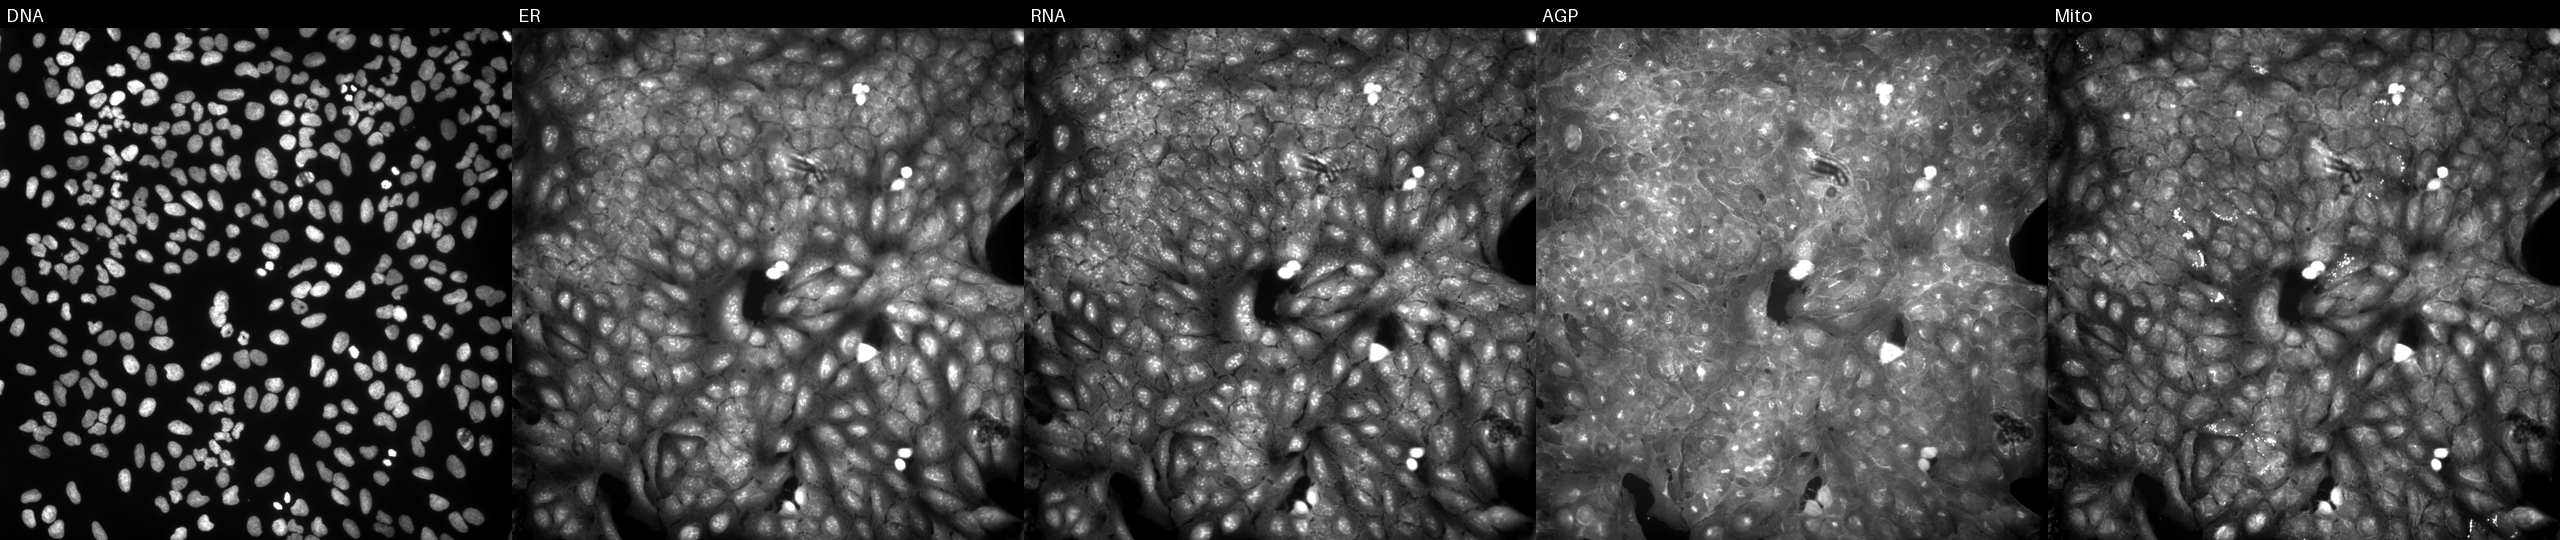
Five-channel Cell Painting image of U2OS cells treated with a small-molecule compound. Channels (left→right): Hoechst 33342, concanavalin A, SYTO 14, phalloidin and WGA, MitoTracker.